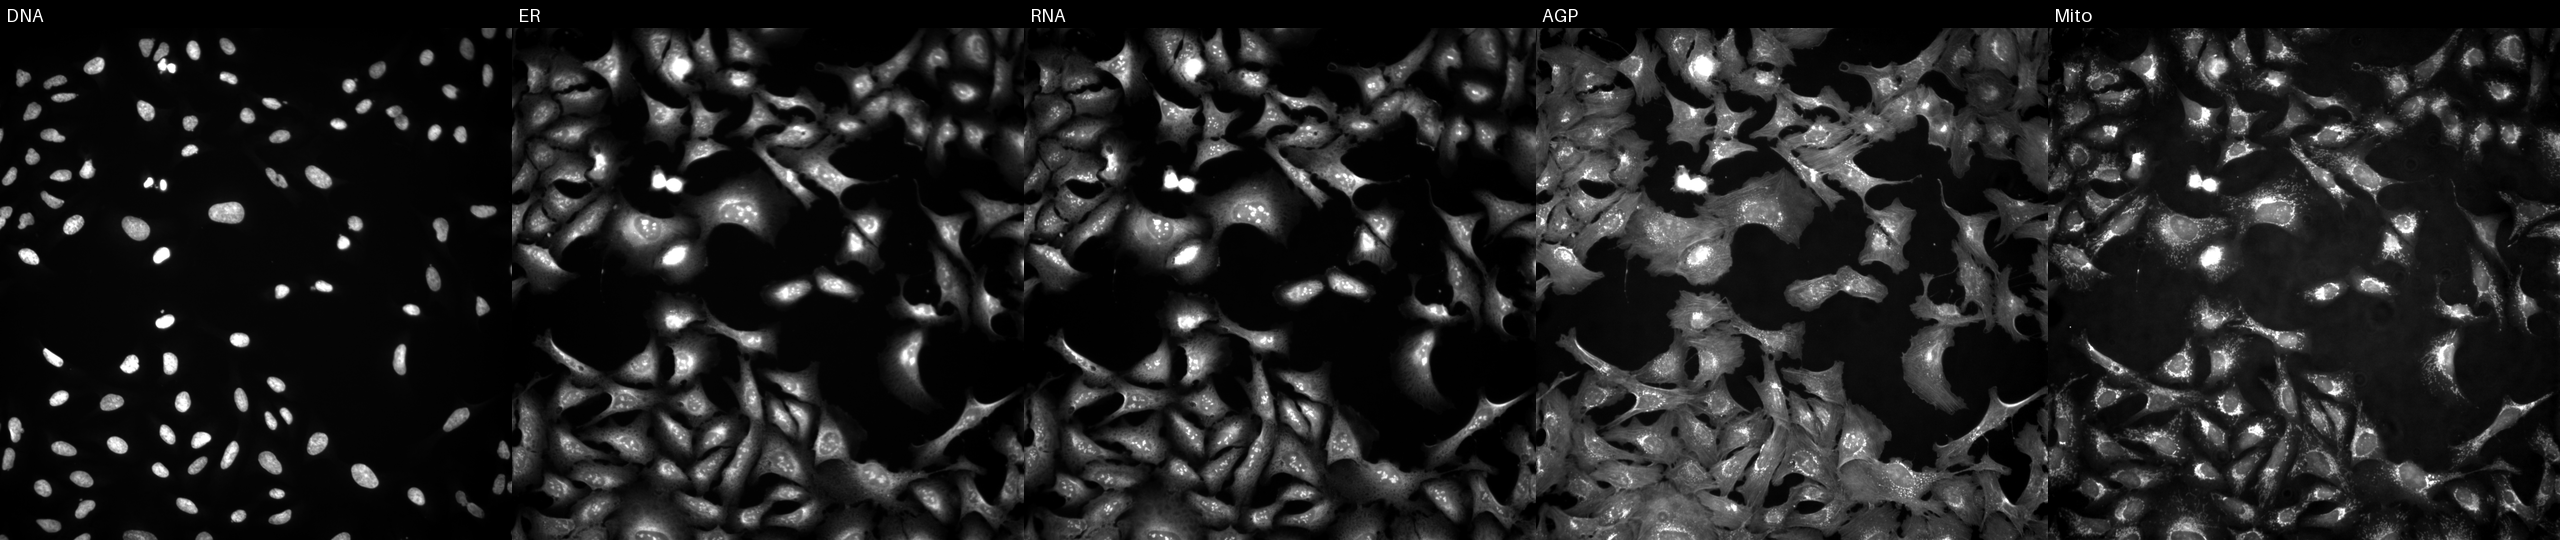
Panels show, left to right, DNA, ER, RNA, AGP, and Mito. U2OS osteosarcoma cells overexpressing XLOC_012599 via ORF transduction. Cell Painting assay, JUMP-CP dataset. Source 4, plate BR00123945, well C16.